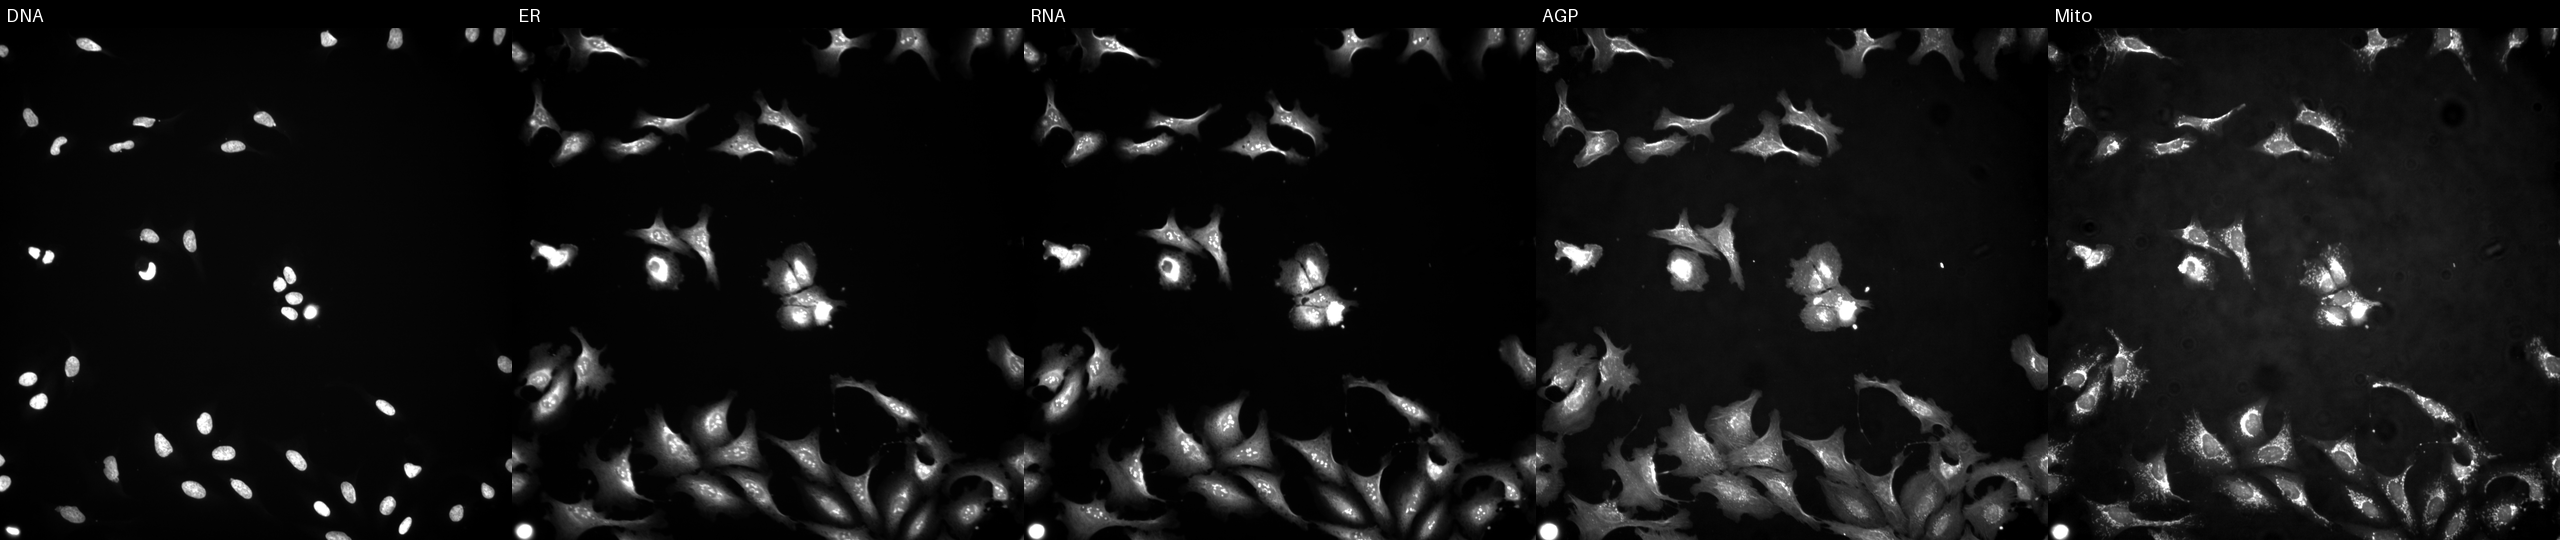
JUMP Cell Painting — ORF plate. U2OS cells with DGAT2 overexpressed (ORF). From left to right: DNA (nuclei); ER (endoplasmic reticulum); RNA (nucleoli and cytoplasmic RNA); AGP (actin cytoskeleton, Golgi, and plasma membrane); Mito (mitochondria).